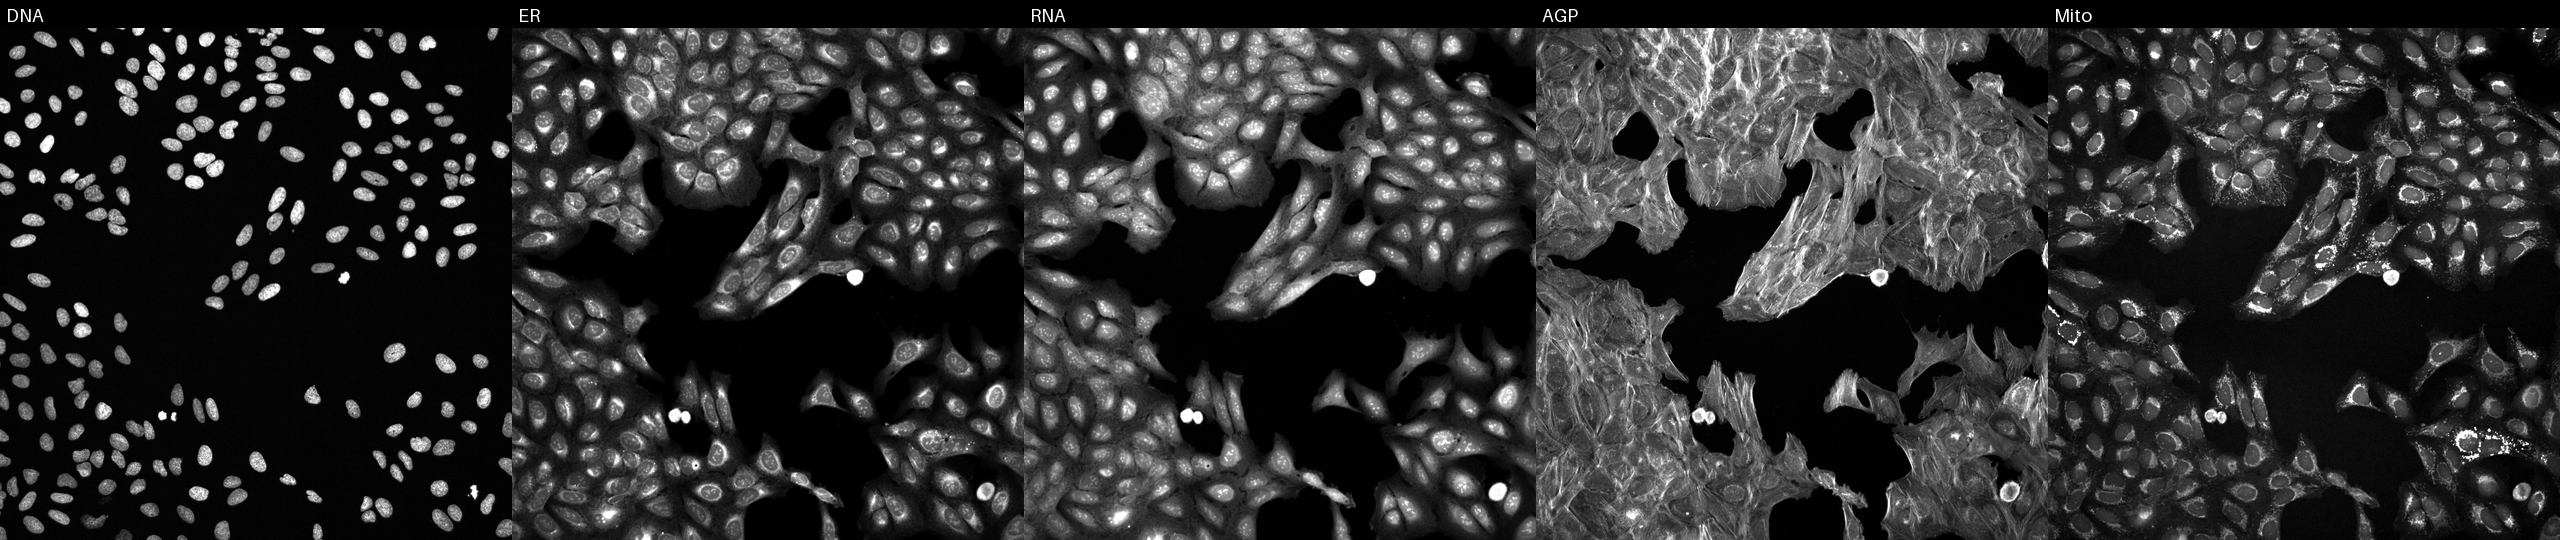
U2OS cells, Cell Painting assay, exposed to DMSO alone as a negative control (JUMP id JCP2022_033924). The five panels, left to right, show Hoechst 33342, concanavalin A, SYTO 14, phalloidin and WGA, MitoTracker. Each panel is percentile-stretched 16-bit fluorescence. Source 6, plate 110000293093, well M13.